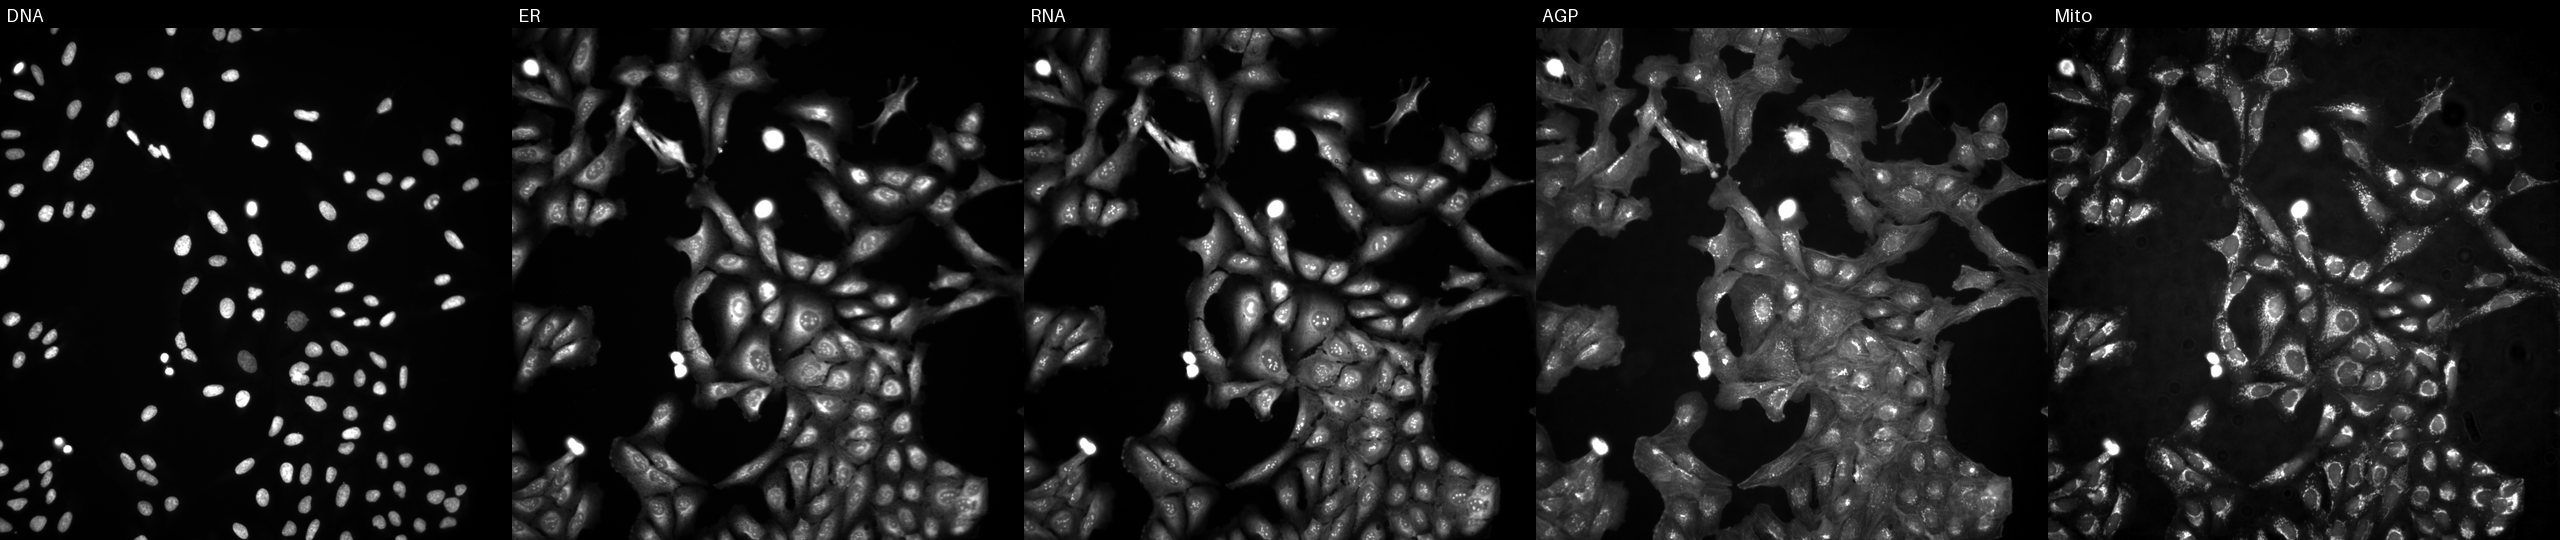
Five-channel Cell Painting image of U2OS cells untreated (empty-well control) (JUMP id JCP2022_999999). Channels (left→right): DNA, ER, RNA, AGP, and Mito.